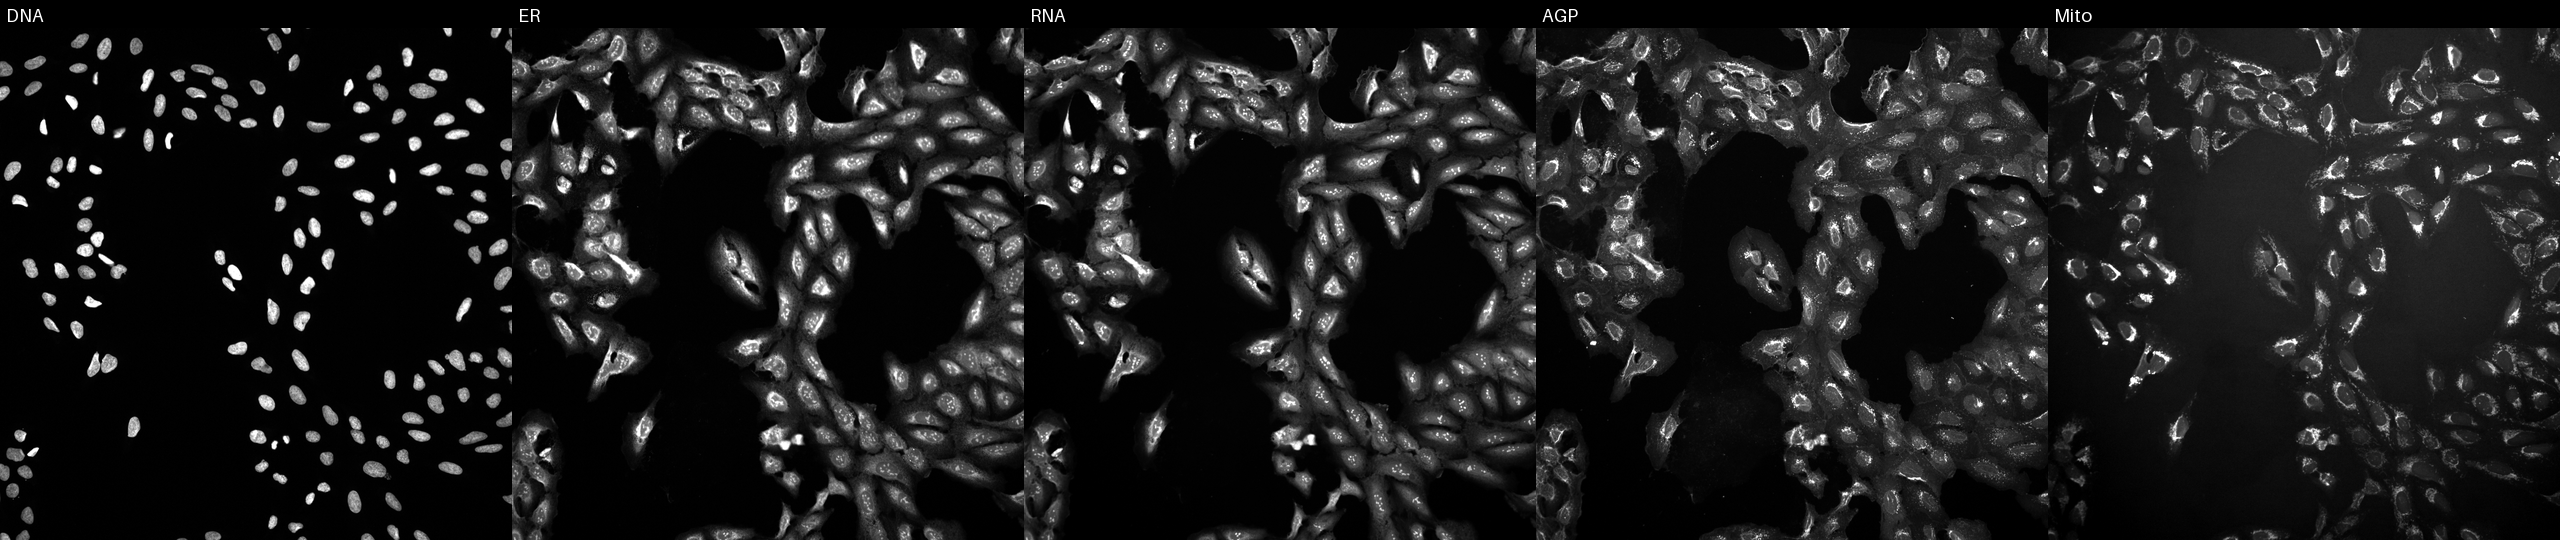
Five-channel Cell Painting image of U2OS cells exposed to a small-molecule compound (InChIKey GVJHHUAWPYXKBD-UHFFFAOYSA-N) (JUMP id JCP2022_028032). The five panels, left to right, show DNA, ER, RNA, AGP, and Mito.